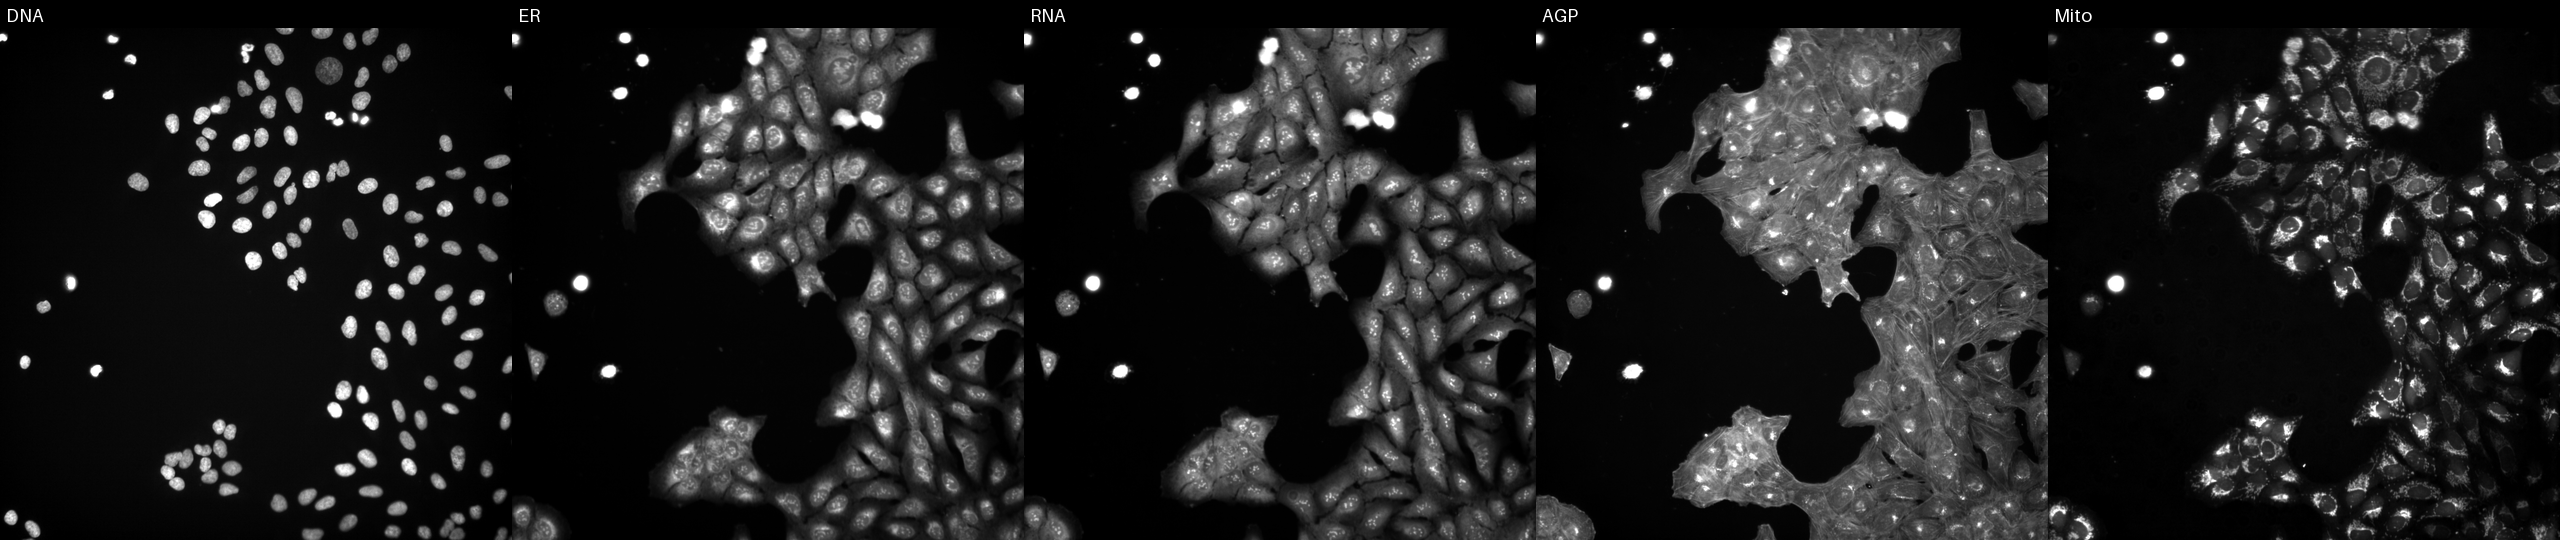
U2OS cells, Cell Painting assay, treated with a small-molecule compound (InChIKey QUIIIYITNGOFEI-UHFFFAOYSA-N) [SMILES: Cc1ccc(-n2sc(=O)n(Cc3ccc(F)cc3)c2=O)cc1] (JUMP id JCP2022_075930). Channels (left→right): DNA (nuclei); ER (endoplasmic reticulum); RNA (nucleoli and cytoplasmic RNA); AGP (actin cytoskeleton, Golgi, and plasma membrane); Mito (mitochondria). Each panel is percentile-stretched 16-bit fluorescence.